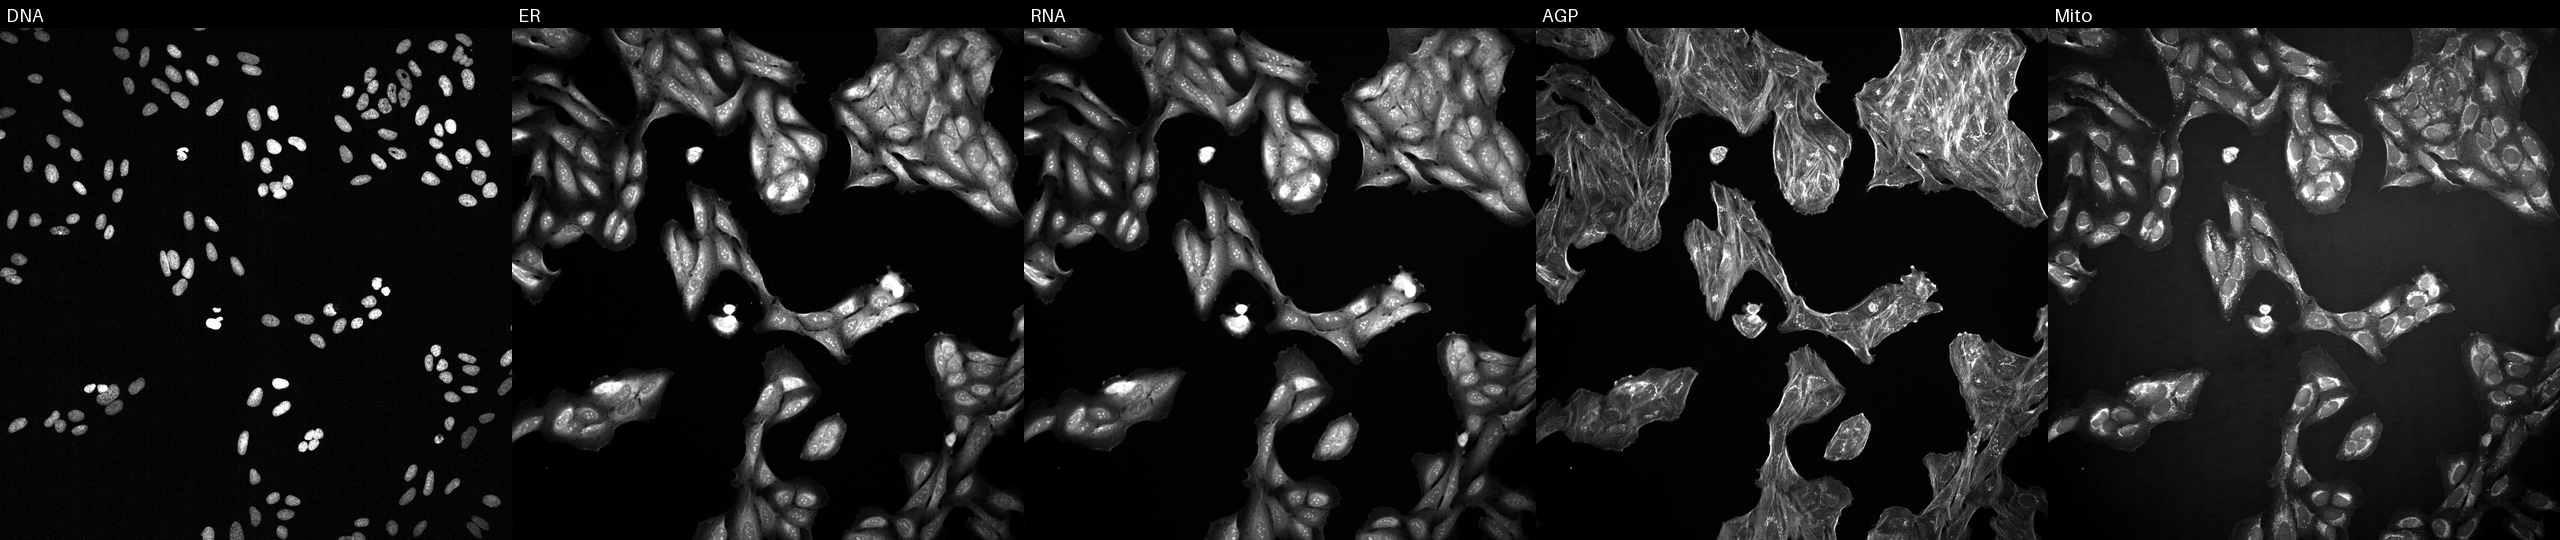
U2OS cells, Cell Painting assay, perturbed with a small-molecule compound. From left to right: DNA (nuclei); ER (endoplasmic reticulum); RNA (nucleoli and cytoplasmic RNA); AGP (actin cytoskeleton, Golgi, and plasma membrane); Mito (mitochondria). Each panel is percentile-stretched 16-bit fluorescence. Source 2, plate 1053600674, well M01.